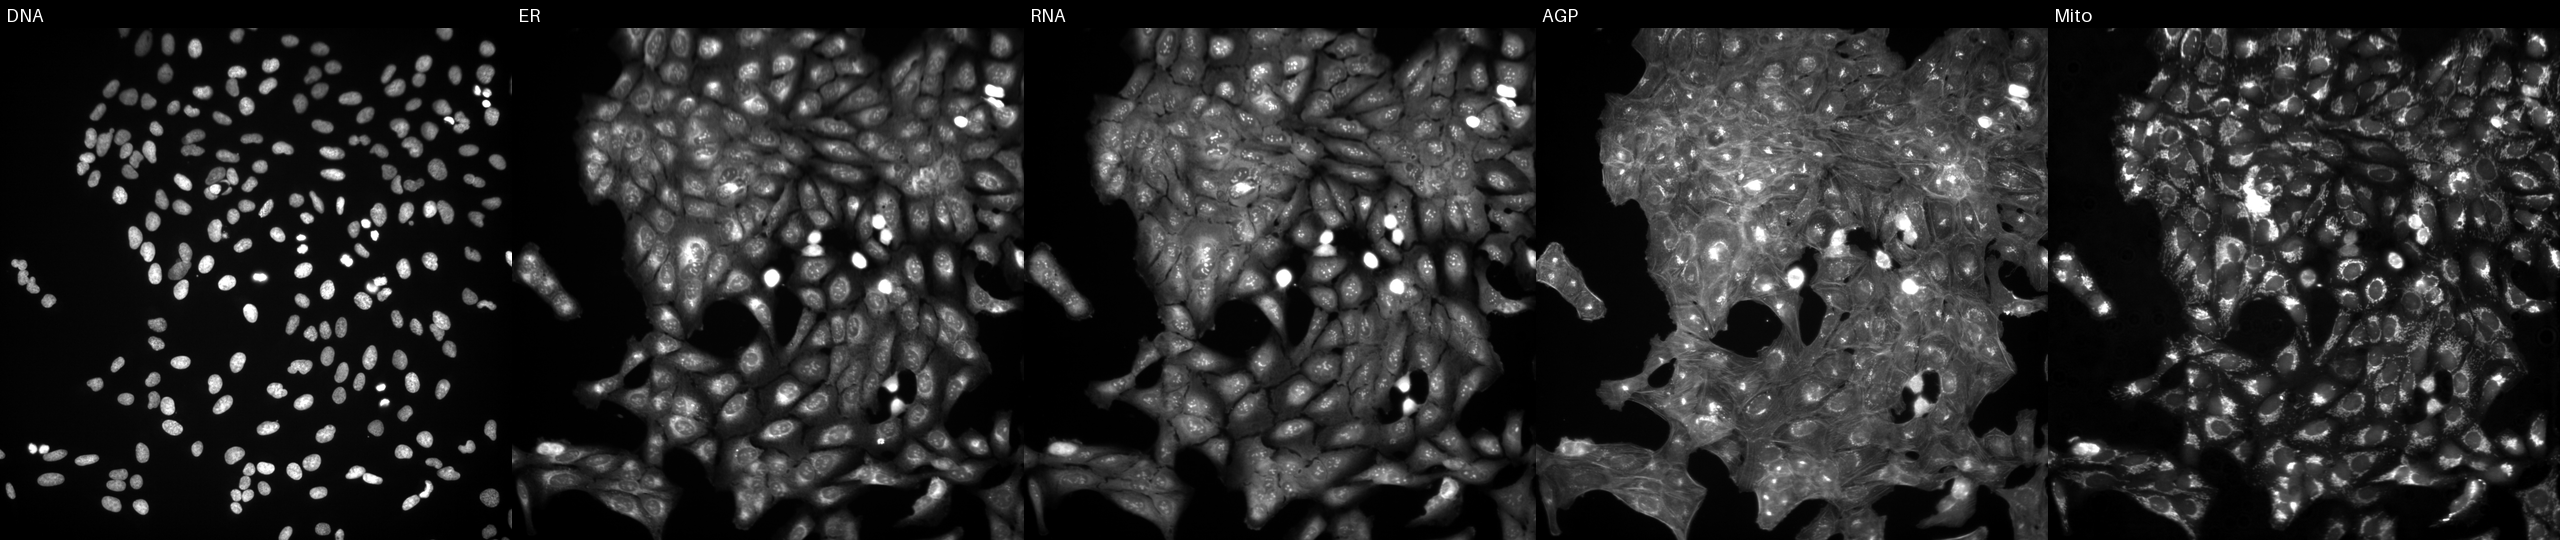
U2OS cells, Cell Painting assay, treated with a small-molecule compound (InChIKey XJTBRRODSMDDRP-UHFFFAOYSA-N). The five panels, left to right, show Hoechst 33342, concanavalin A, SYTO 14, phalloidin and WGA, MitoTracker. Each panel is percentile-stretched 16-bit fluorescence.